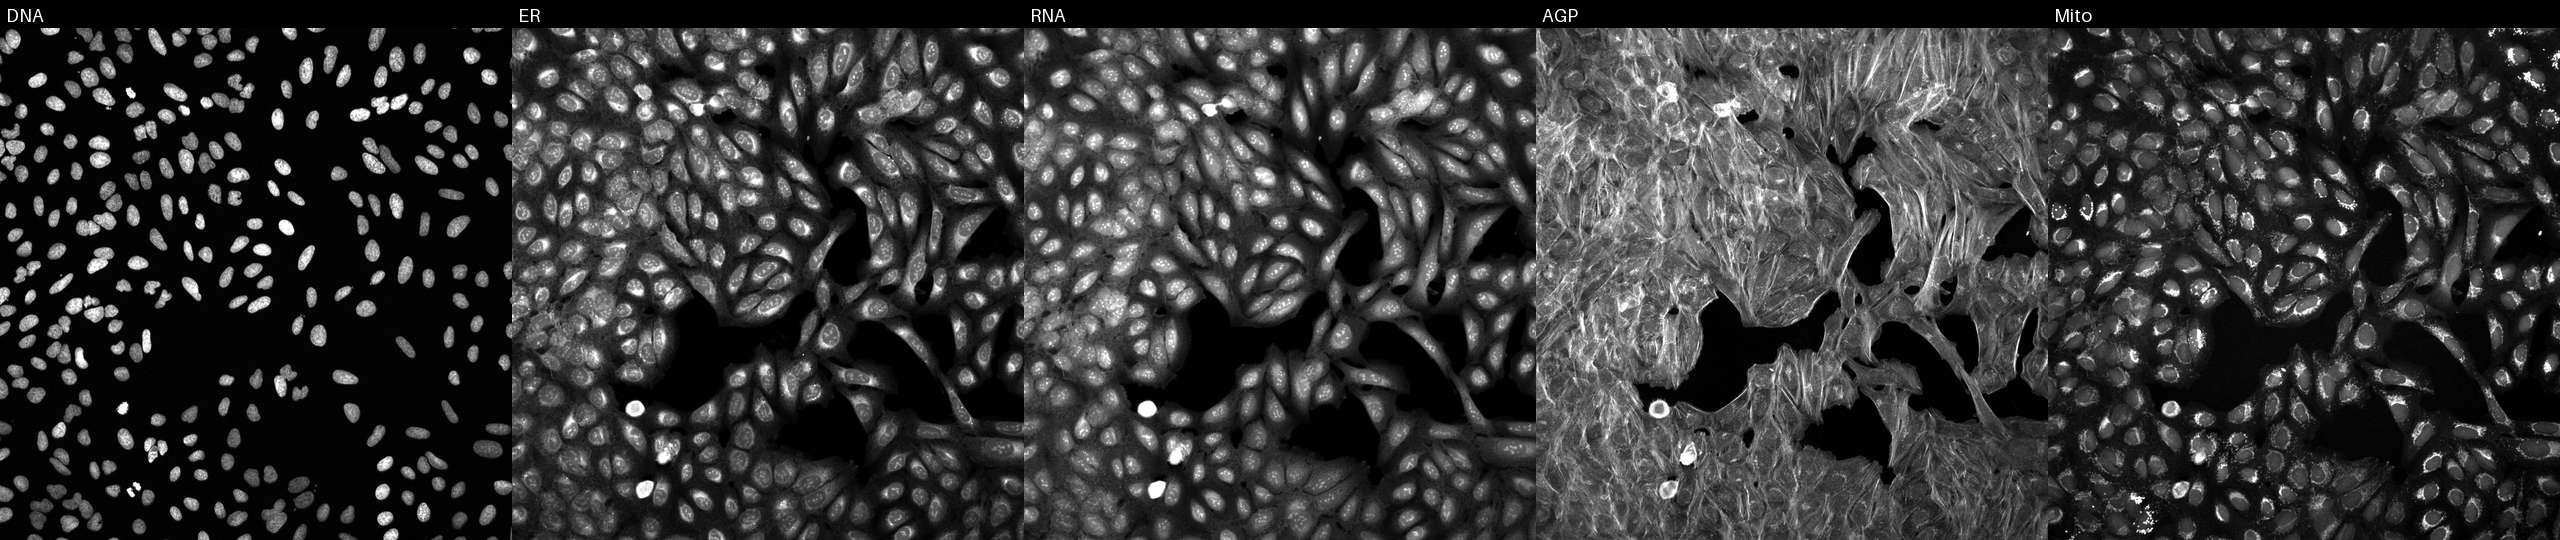
High-content fluorescence microscopy (Cell Painting). Cell line: U2OS. Perturbation: perturbed with a small-molecule compound (InChIKey KQDQOPNFLOOEFV-UHFFFAOYSA-N) [SMILES: O=C(c1ccc(-n2ccc3ccccc32)s1)N1CCC(Cc2ccccc2)CC1]. The five panels, left to right, show DNA (nuclei); ER (endoplasmic reticulum); RNA (nucleoli and cytoplasmic RNA); AGP (actin cytoskeleton, Golgi, and plasma membrane); Mito (mitochondria).